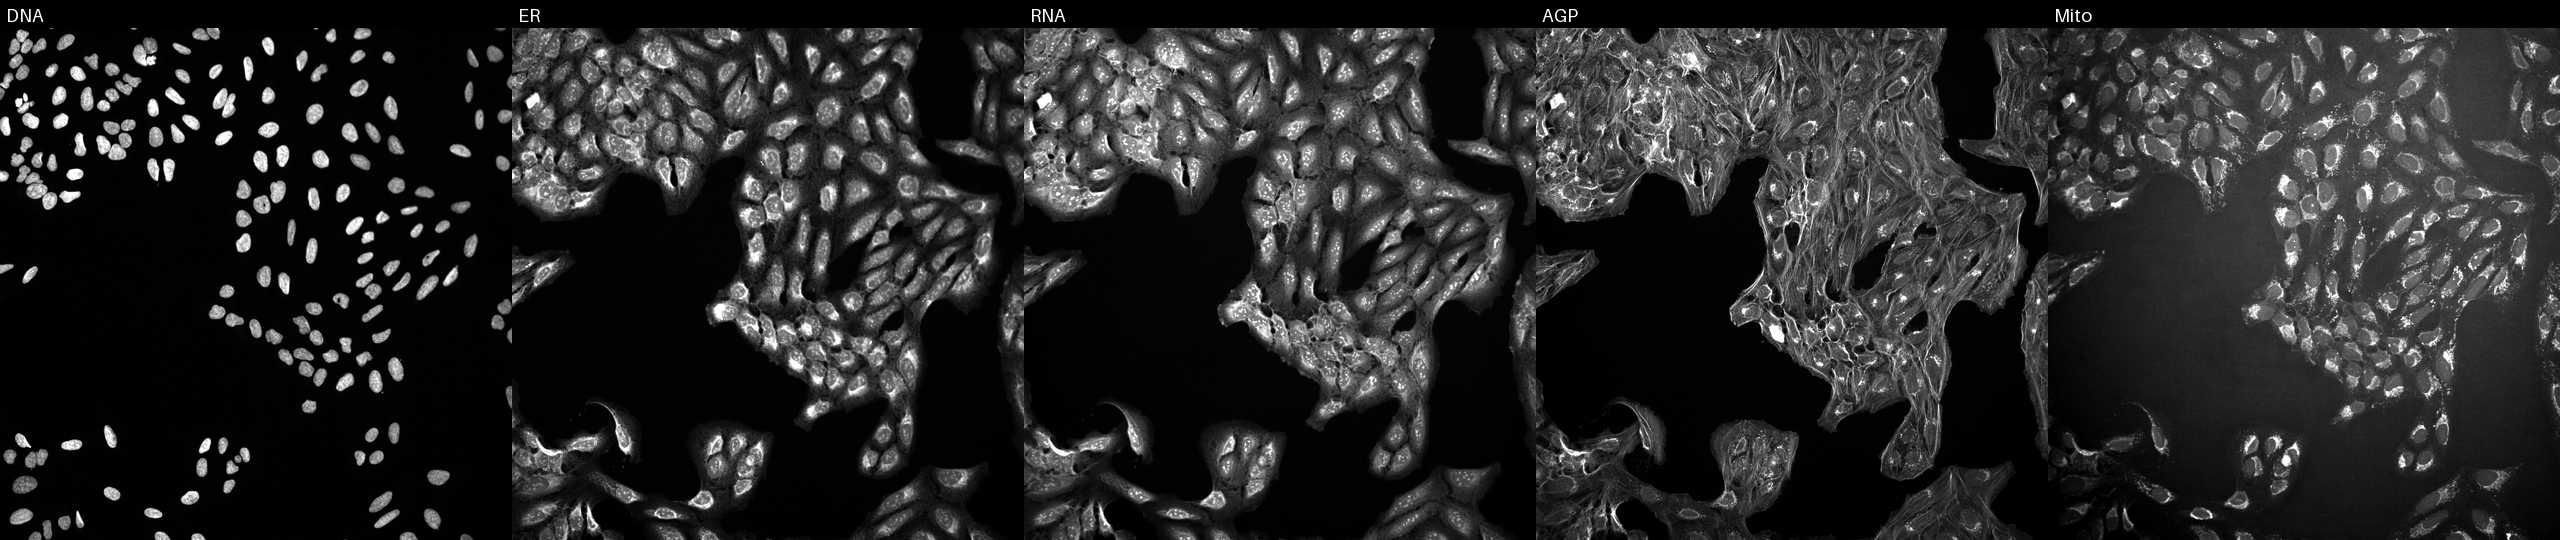
U2OS cells, Cell Painting assay, in an empty control well (no perturbation). Panels show, left to right, DNA (nuclei); ER (endoplasmic reticulum); RNA (nucleoli and cytoplasmic RNA); AGP (actin cytoskeleton, Golgi, and plasma membrane); Mito (mitochondria). Each panel is percentile-stretched 16-bit fluorescence.